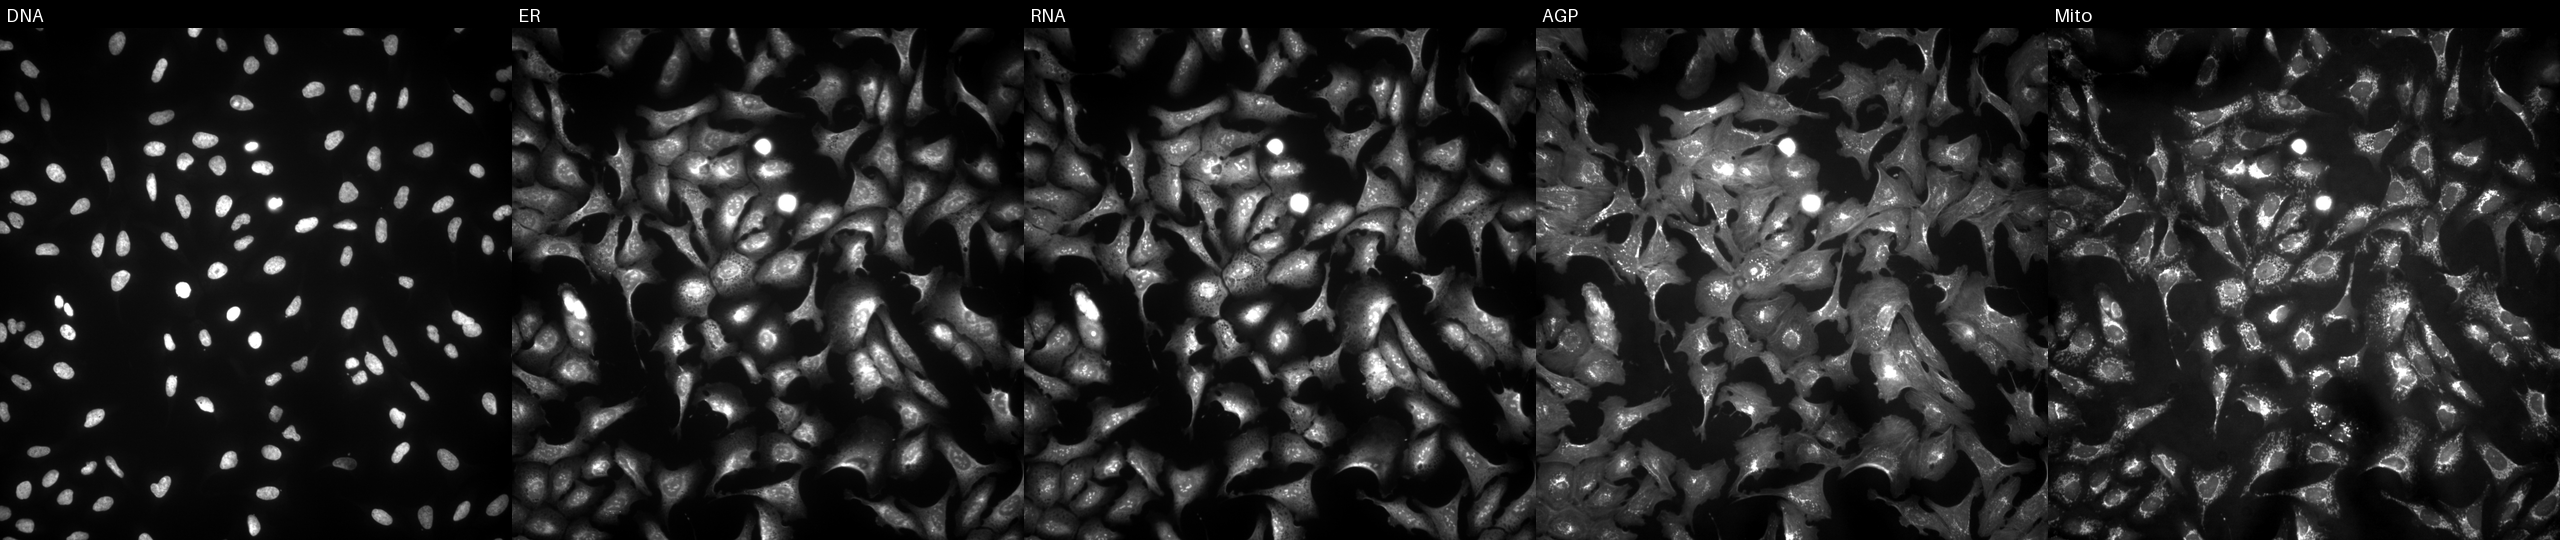
JUMP Cell Painting — ORF plate. U2OS cells transduced with an ORF construct for GNS. Panels show, left to right, DNA, ER, RNA, AGP, and Mito. Source 4, plate BR00123506, well D12.